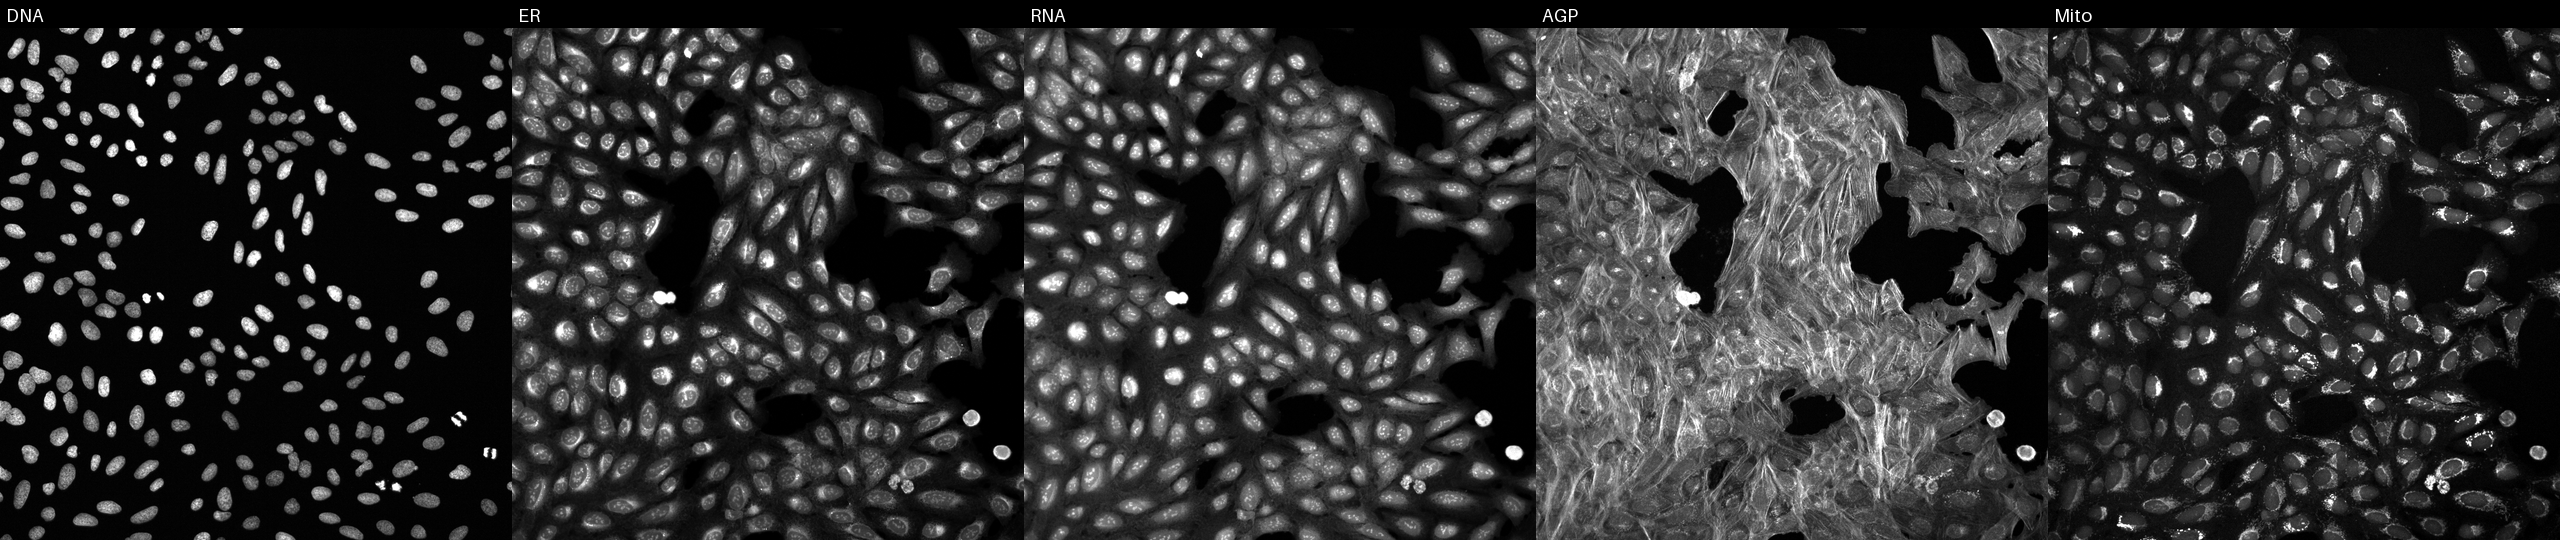
High-content fluorescence microscopy (Cell Painting). Cell line: U2OS. Perturbation: perturbed with a small-molecule compound (InChIKey XORRSXZEKSTRPS-UHFFFAOYSA-N) [SMILES: Cc1nn(Cc2ccccc2F)c(C)c1NC(=O)c1nc2ncccn2n1] (JUMP id JCP2022_105028). The five panels, left to right, show DNA (nuclei); ER (endoplasmic reticulum); RNA (nucleoli and cytoplasmic RNA); AGP (actin cytoskeleton, Golgi, and plasma membrane); Mito (mitochondria).